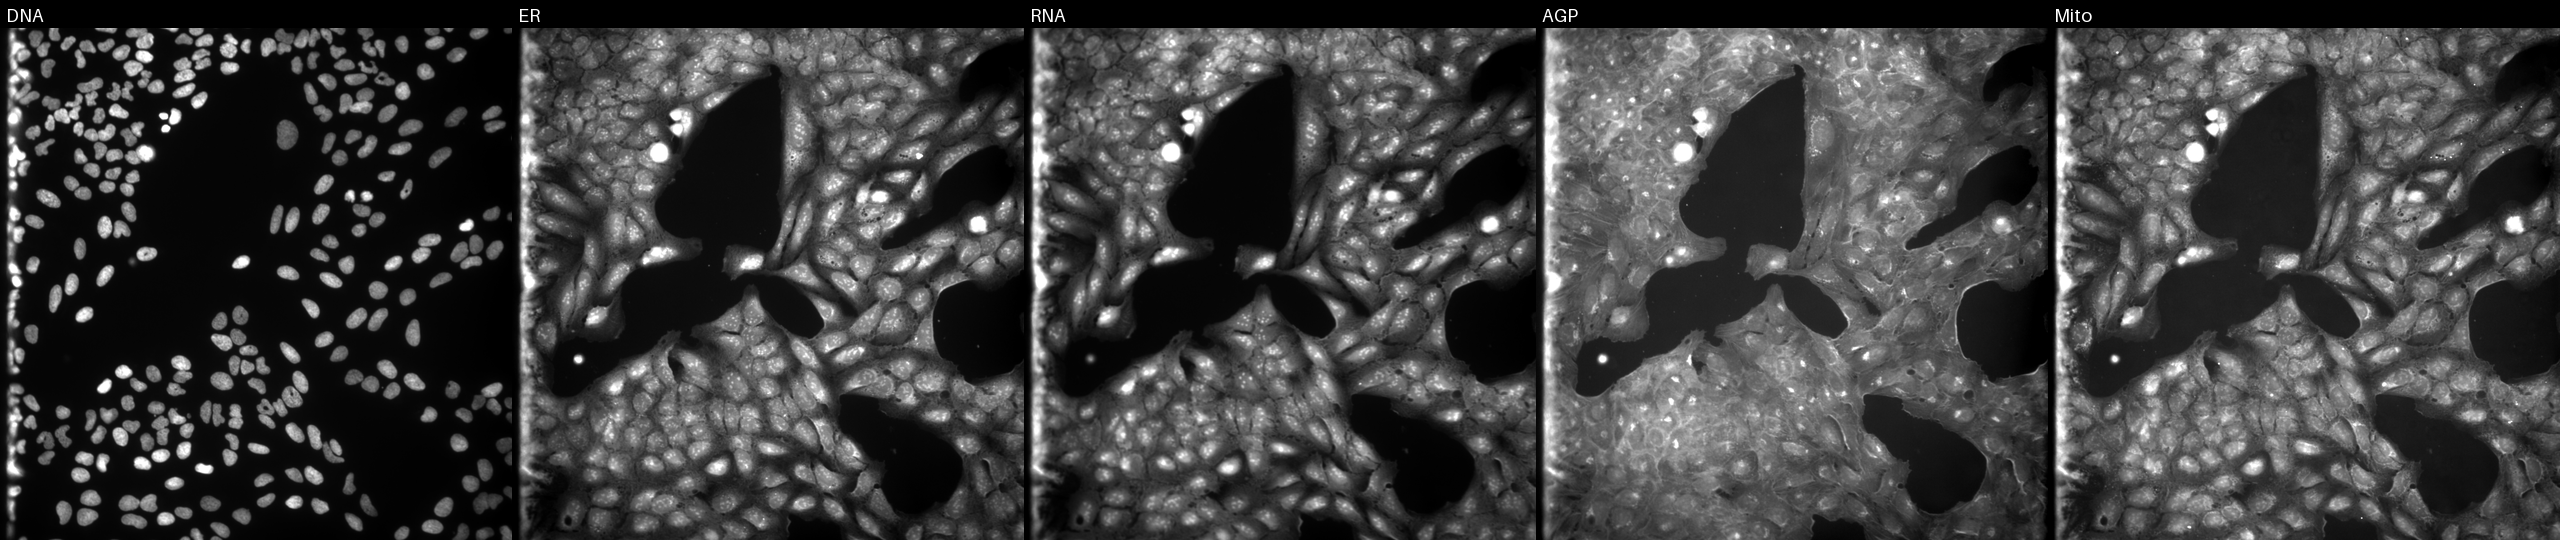
JUMP Cell Painting — COMPOUND plate. U2OS cells treated with a small-molecule compound (InChIKey NHKLPQPMWLPSAZ-UHFFFAOYSA-N) (JUMP id JCP2022_059025). Channels (left→right): DNA, ER, RNA, AGP, and Mito.